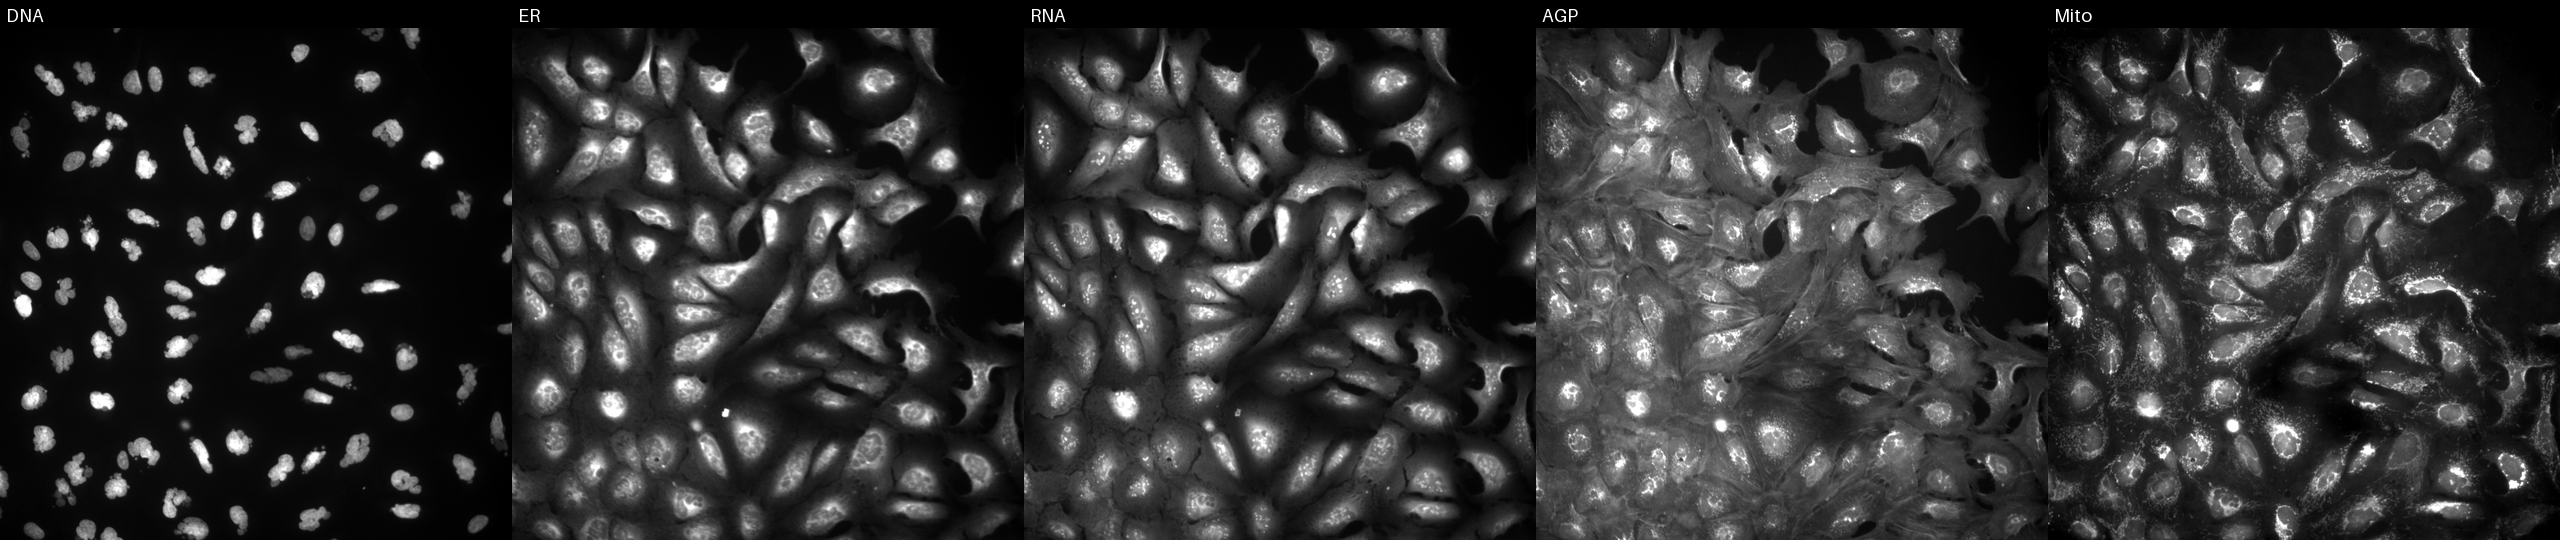
U2OS cells, Cell Painting assay, exposed to the positive-control compound LY2109761 (JUMP id JCP2022_035095). Channels (left→right): DNA (nuclei); ER (endoplasmic reticulum); RNA (nucleoli and cytoplasmic RNA); AGP (actin cytoskeleton, Golgi, and plasma membrane); Mito (mitochondria). Each panel is percentile-stretched 16-bit fluorescence. Source 4, plate BR00124790, well O24.